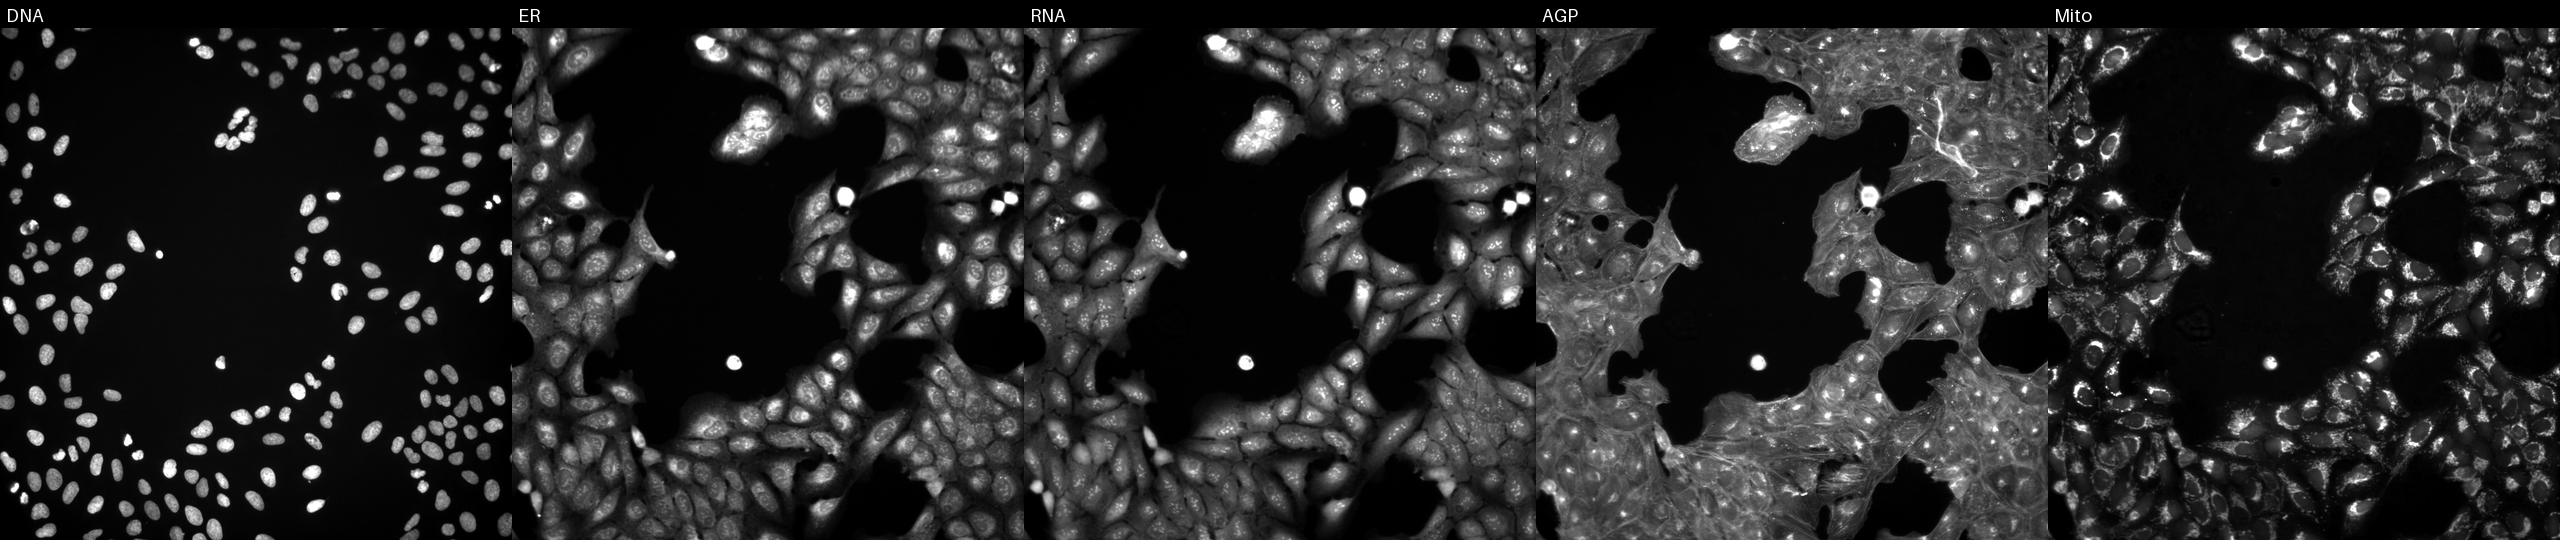
High-content fluorescence microscopy (Cell Painting). Cell line: U2OS. Perturbation: exposed to a small-molecule compound (InChIKey DJKJVWJQAVGLHJ-UHFFFAOYSA-N). From left to right: DNA, ER, RNA, AGP, and Mito. Source 3, plate JCPQC051, well A11.